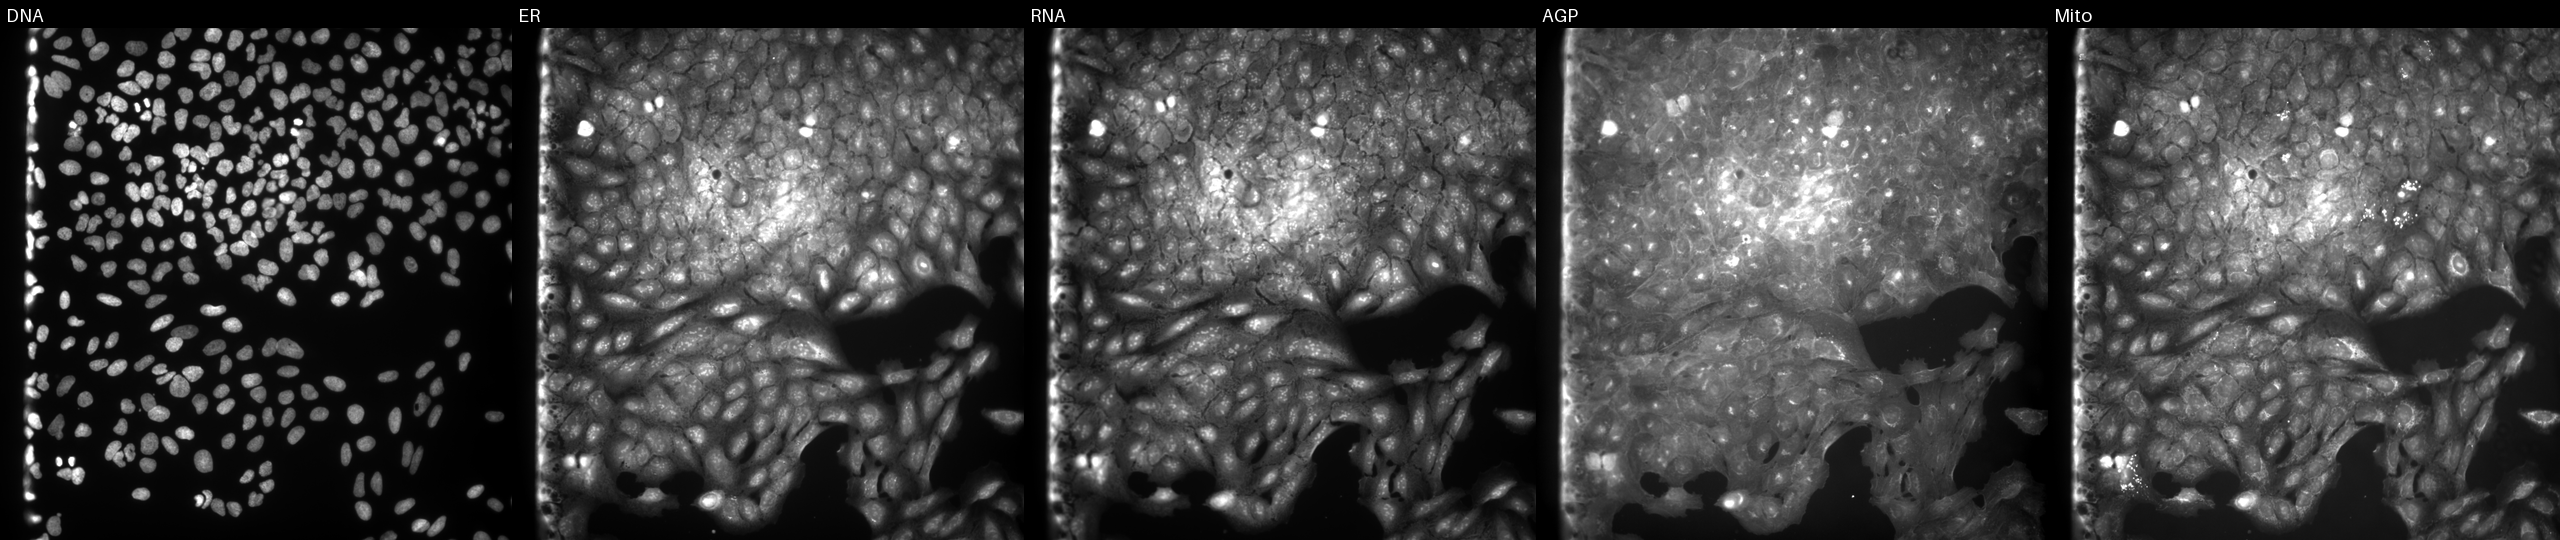
Panels show, left to right, DNA (nuclei); ER (endoplasmic reticulum); RNA (nucleoli and cytoplasmic RNA); AGP (actin cytoskeleton, Golgi, and plasma membrane); Mito (mitochondria). U2OS osteosarcoma cells perturbed with a small-molecule compound (InChIKey CVVNLECKZRYEIZ-UHFFFAOYSA-N) (JUMP id JCP2022_013757). Cell Painting assay, JUMP-CP dataset. Source 9, plate GR00003382, well J07.